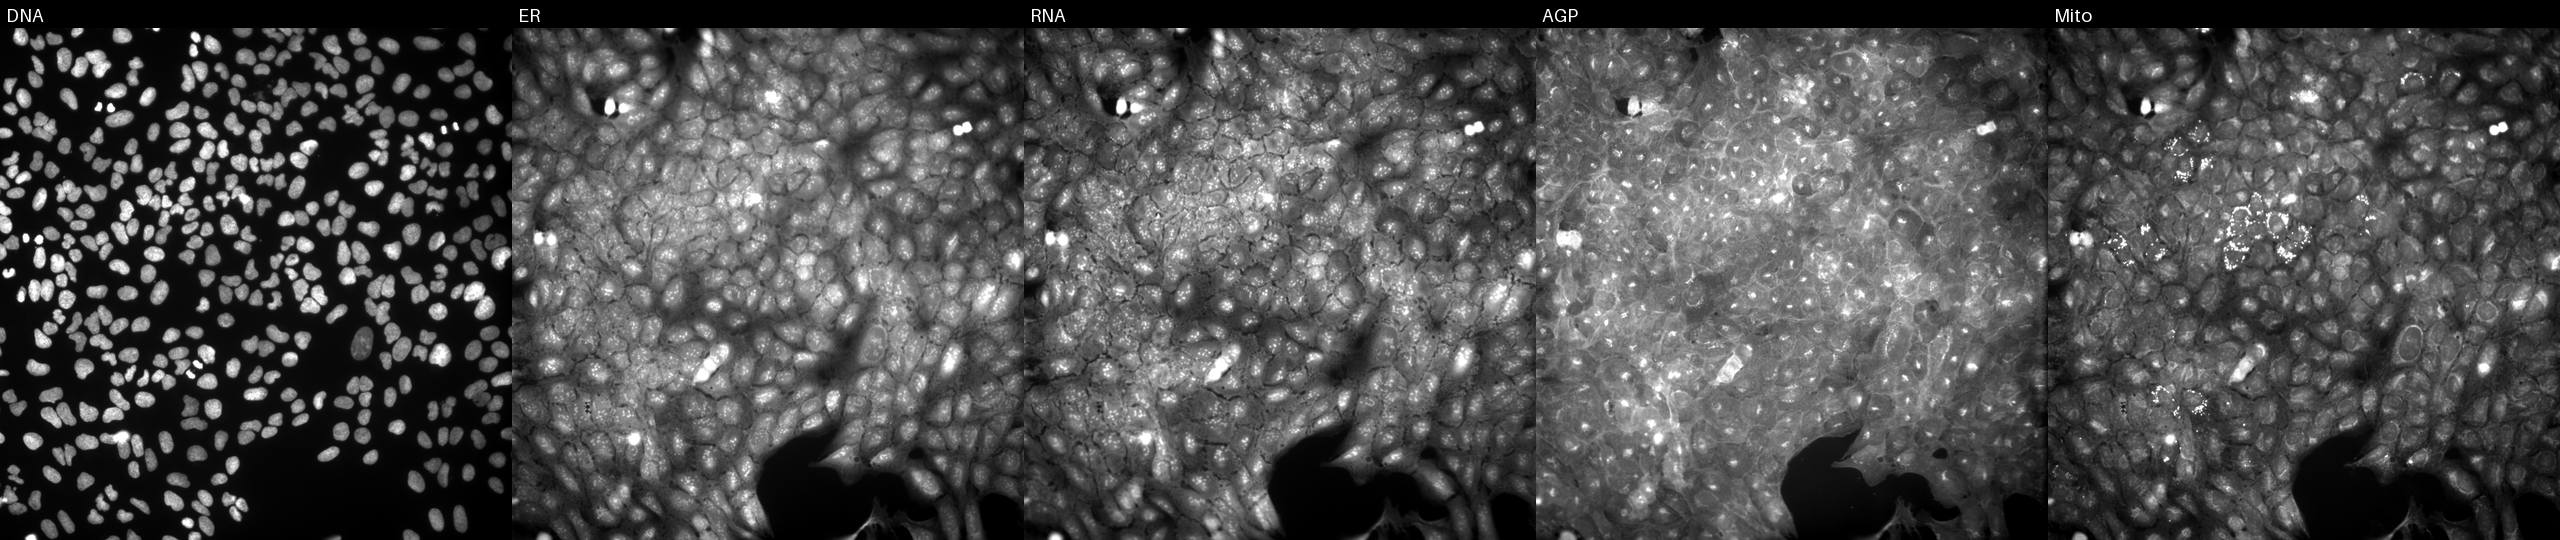
This image strip shows the five Cell Painting channels for a single field of U2OS cells treated with quinidine (positive-control compound). The five panels, left to right, show Hoechst 33342, concanavalin A, SYTO 14, phalloidin and WGA, MitoTracker. Source 9, plate GR00003381, well W25.